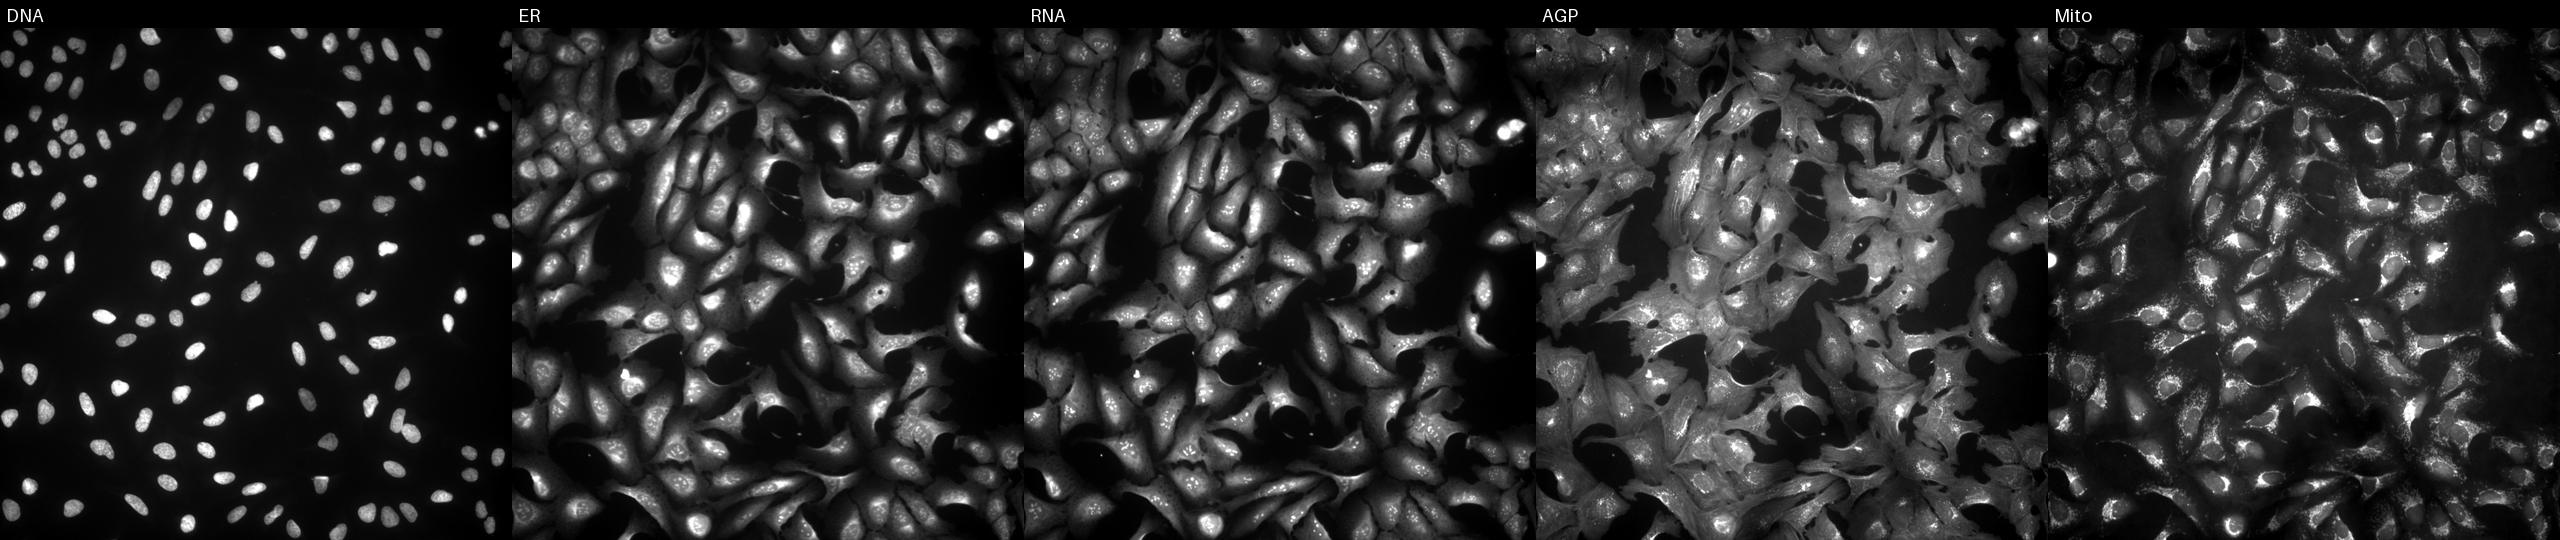
U2OS cells, Cell Painting assay, with MTMR14 overexpressed (ORF) (JUMP id JCP2022_914933). Panels show, left to right, Hoechst 33342, concanavalin A, SYTO 14, phalloidin and WGA, MitoTracker. Each panel is percentile-stretched 16-bit fluorescence. Source 4, plate BR00123506, well E08.